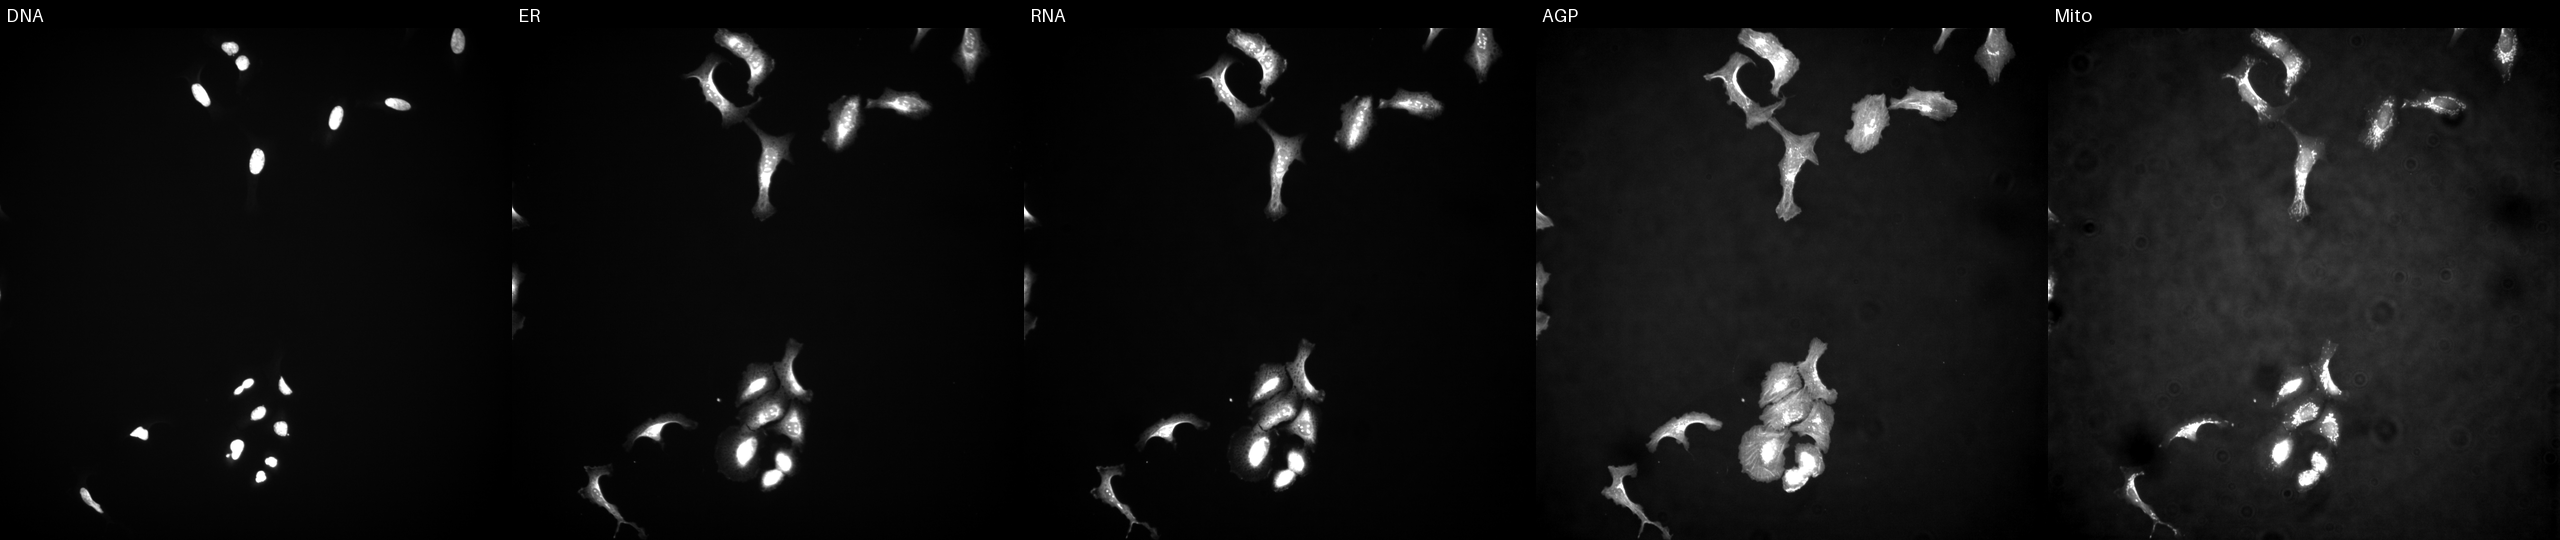
Channels (left→right): DNA (nuclei); ER (endoplasmic reticulum); RNA (nucleoli and cytoplasmic RNA); AGP (actin cytoskeleton, Golgi, and plasma membrane); Mito (mitochondria). U2OS osteosarcoma cells transduced with an ORF construct for RETNLB. Cell Painting assay, JUMP-CP dataset. Source 4, plate BR00124784, well L15.